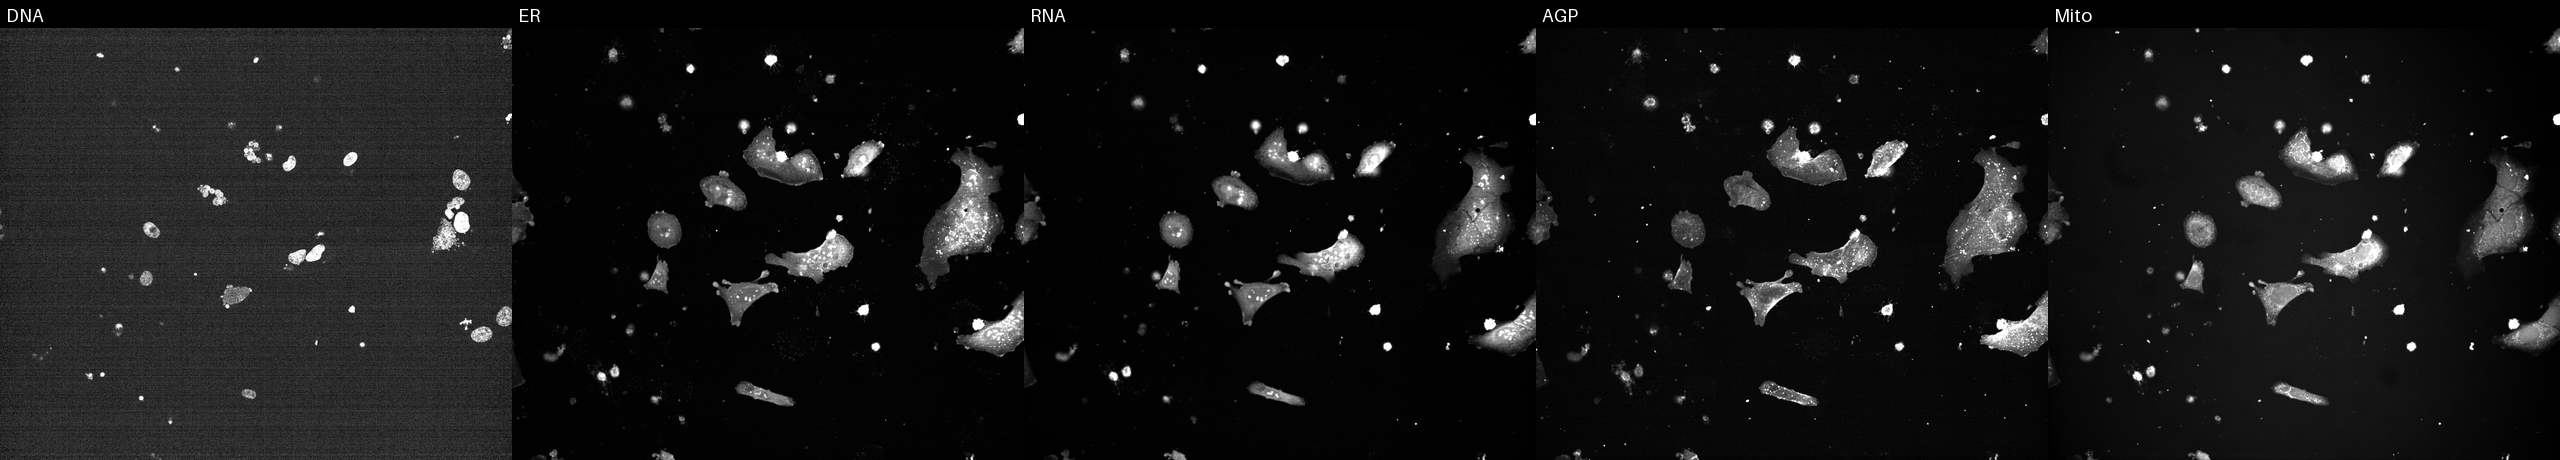
U2OS cells, Cell Painting assay, perturbed with a small-molecule compound. Panels show, left to right, DNA (nuclei); ER (endoplasmic reticulum); RNA (nucleoli and cytoplasmic RNA); AGP (actin cytoskeleton, Golgi, and plasma membrane); Mito (mitochondria). Each panel is percentile-stretched 16-bit fluorescence.